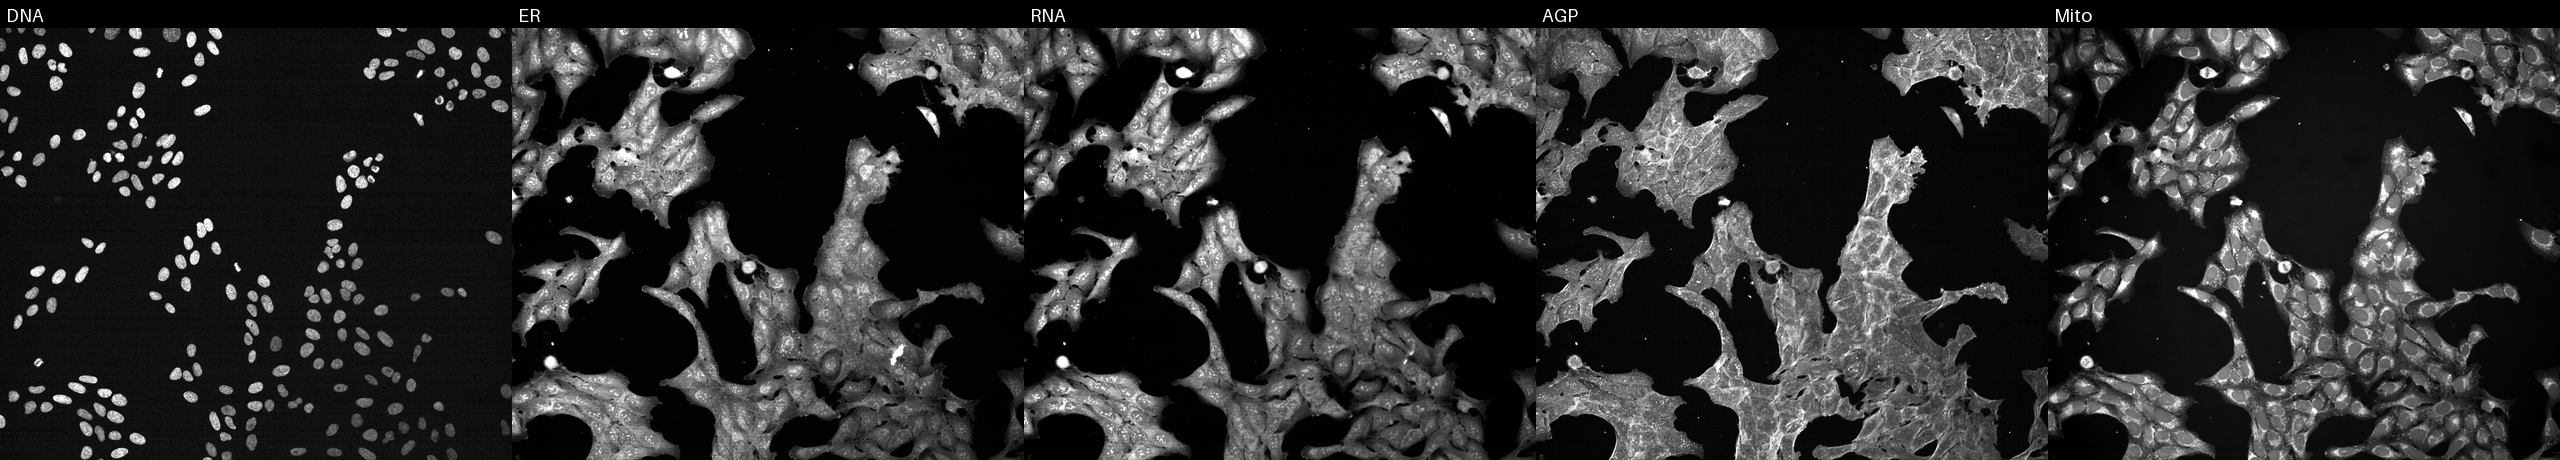
Five-channel Cell Painting image of U2OS cells perturbed with a small-molecule compound (JUMP id JCP2022_032680). Panels show, left to right, DNA (nuclei); ER (endoplasmic reticulum); RNA (nucleoli and cytoplasmic RNA); AGP (actin cytoskeleton, Golgi, and plasma membrane); Mito (mitochondria).